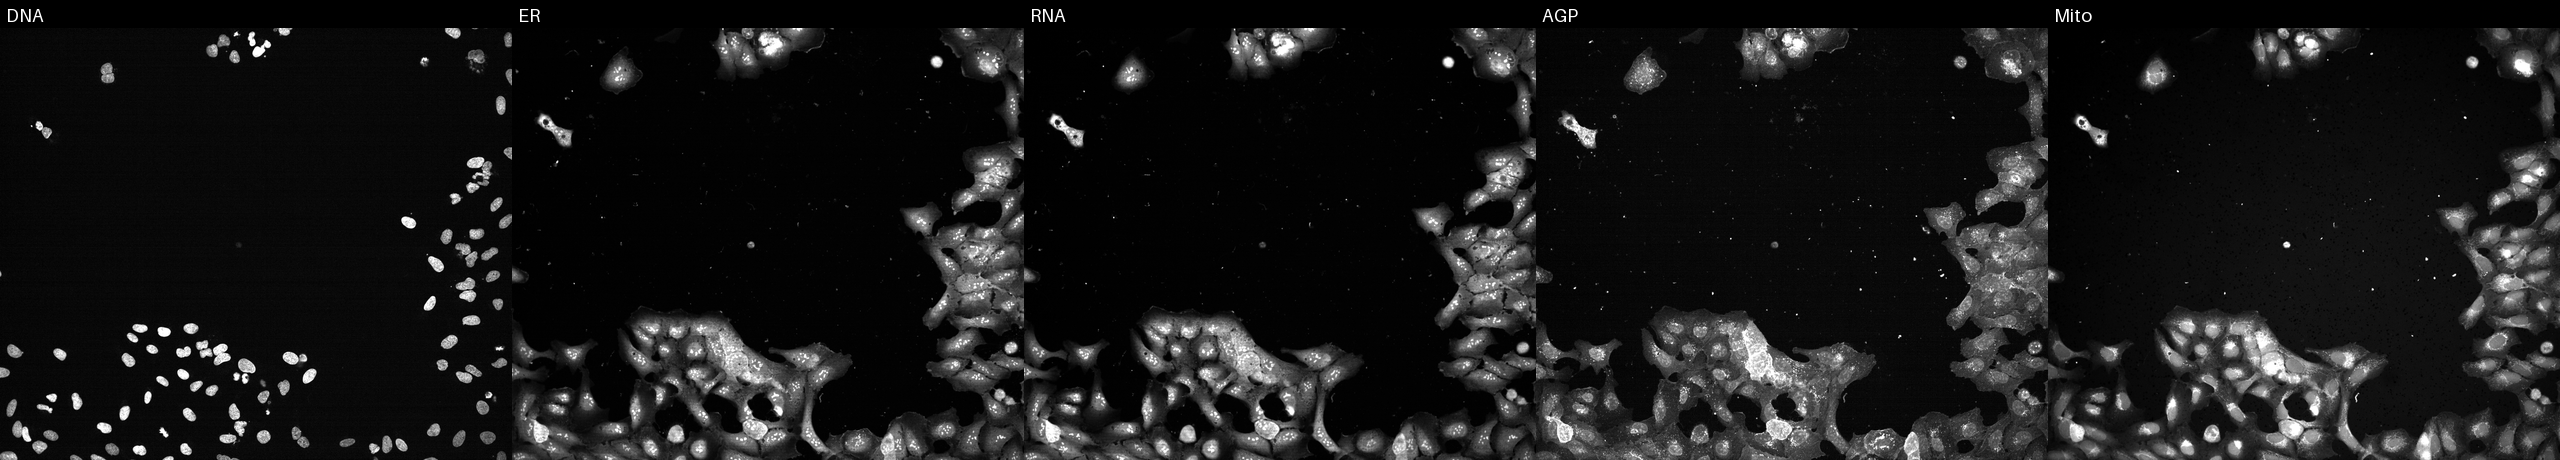
Channels (left→right): Hoechst 33342, concanavalin A, SYTO 14, phalloidin and WGA, MitoTracker. U2OS osteosarcoma cells with TP53I3 knocked out by CRISPR. Cell Painting assay, JUMP-CP dataset. Source 13, plate CP-CC9-R1-01, well H17.